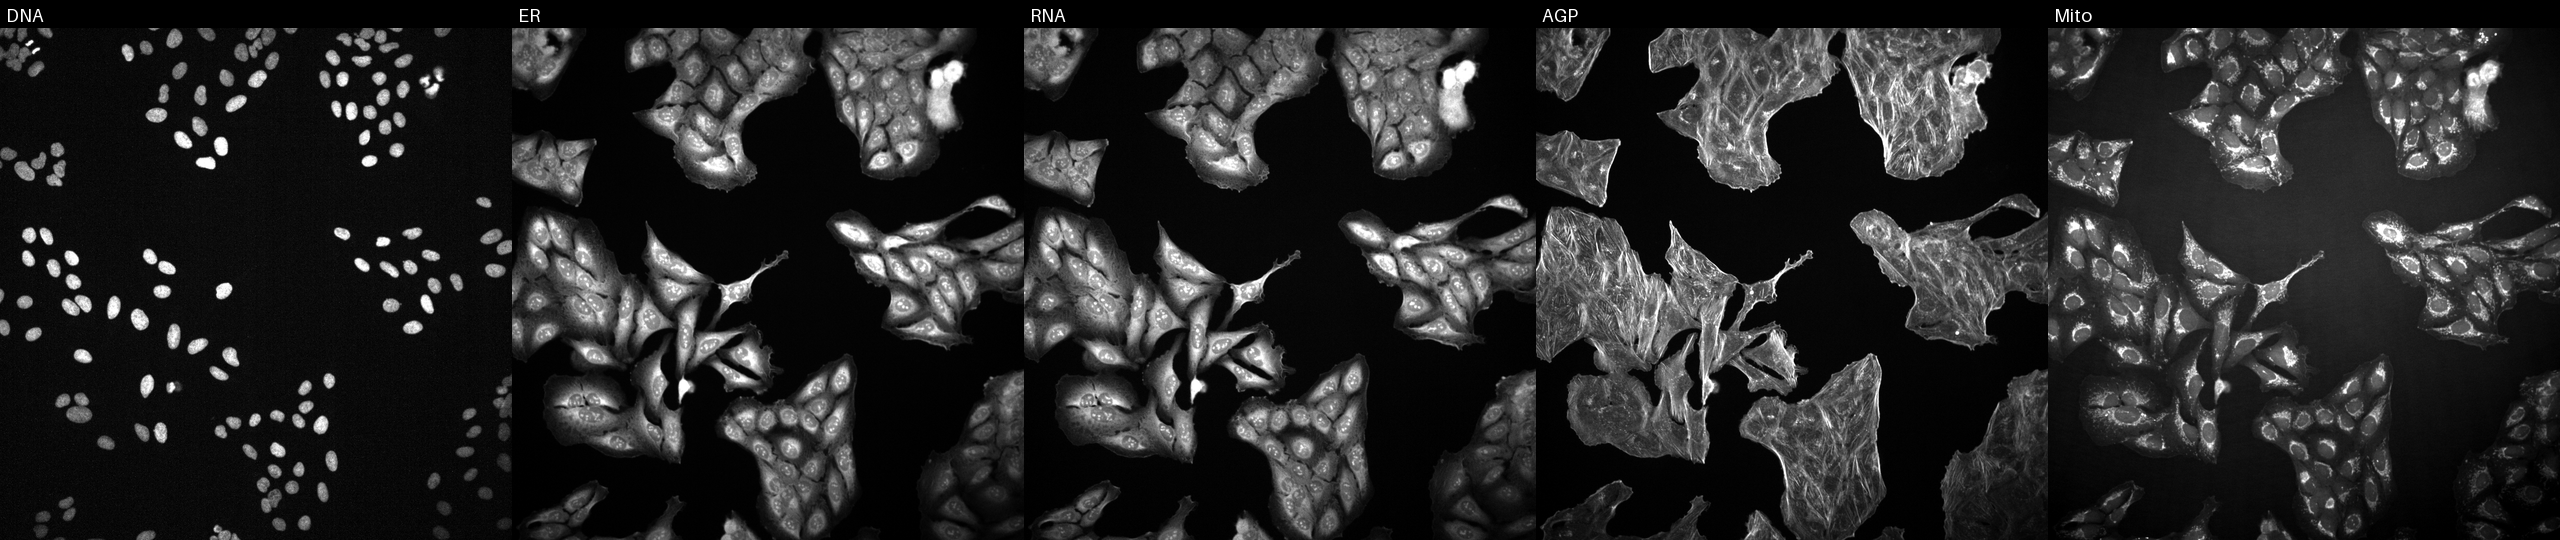
JUMP Cell Painting — TARGET2 plate. U2OS cells exposed to DMSO alone as a negative control. Channels (left→right): Hoechst 33342, concanavalin A, SYTO 14, phalloidin and WGA, MitoTracker.